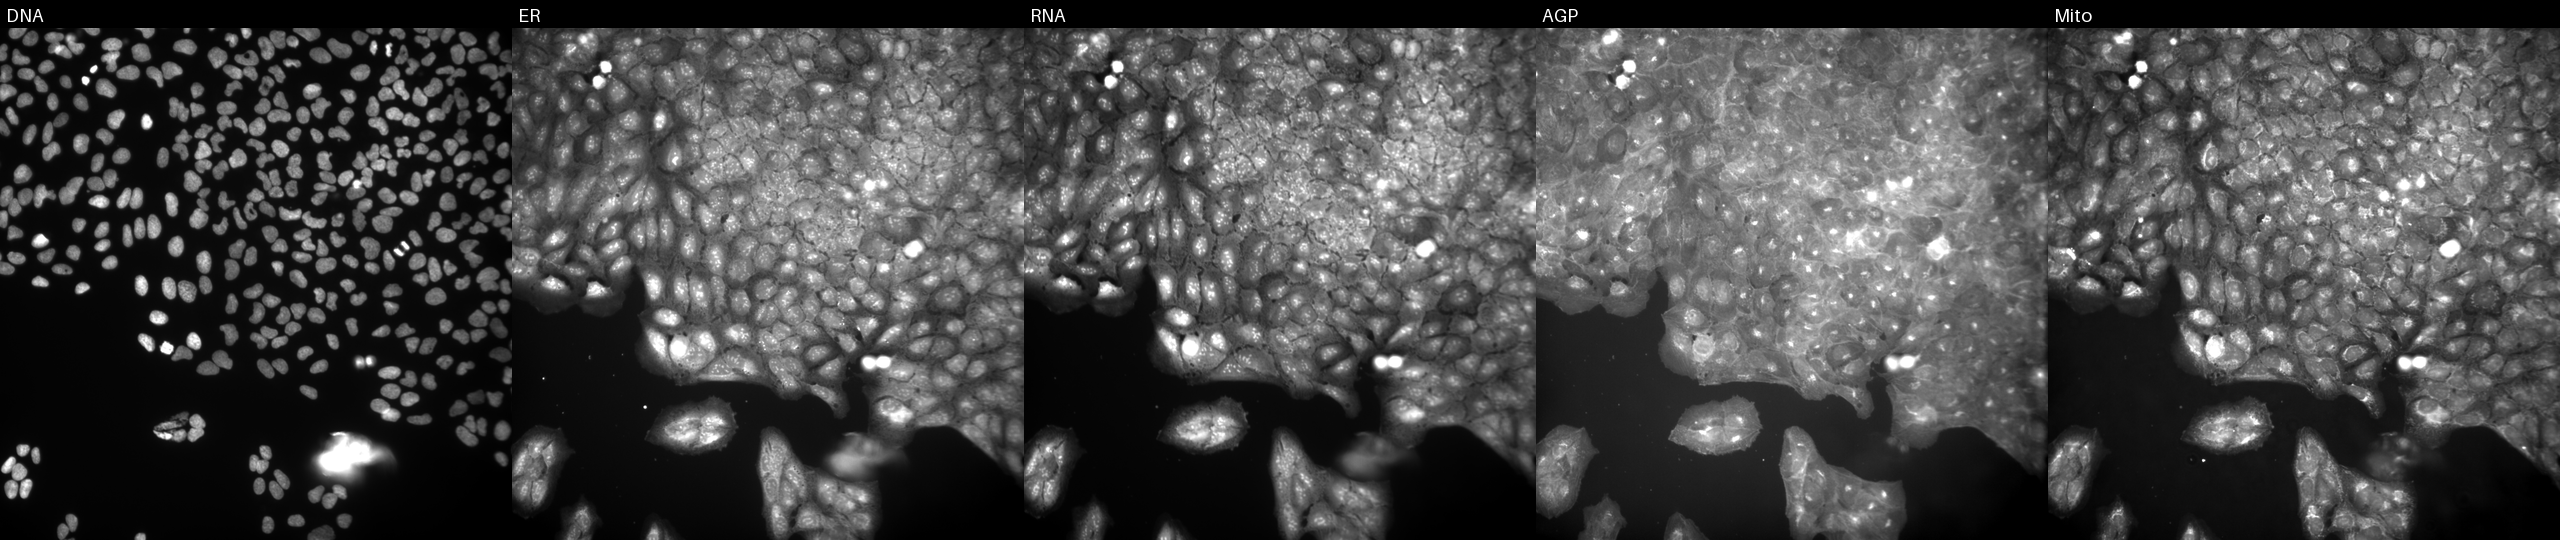
High-content fluorescence microscopy (Cell Painting). Cell line: U2OS. Perturbation: perturbed with a small-molecule compound (InChIKey NKZWAUXPSDPBMX-UHFFFAOYSA-N) [SMILES: O=C(NC(C(=O)c1ccccc1)N1CCCCCC1)c1ccco1]. The five panels, left to right, show DNA (nuclei); ER (endoplasmic reticulum); RNA (nucleoli and cytoplasmic RNA); AGP (actin cytoskeleton, Golgi, and plasma membrane); Mito (mitochondria). Source 9, plate GR00003382, well M42.